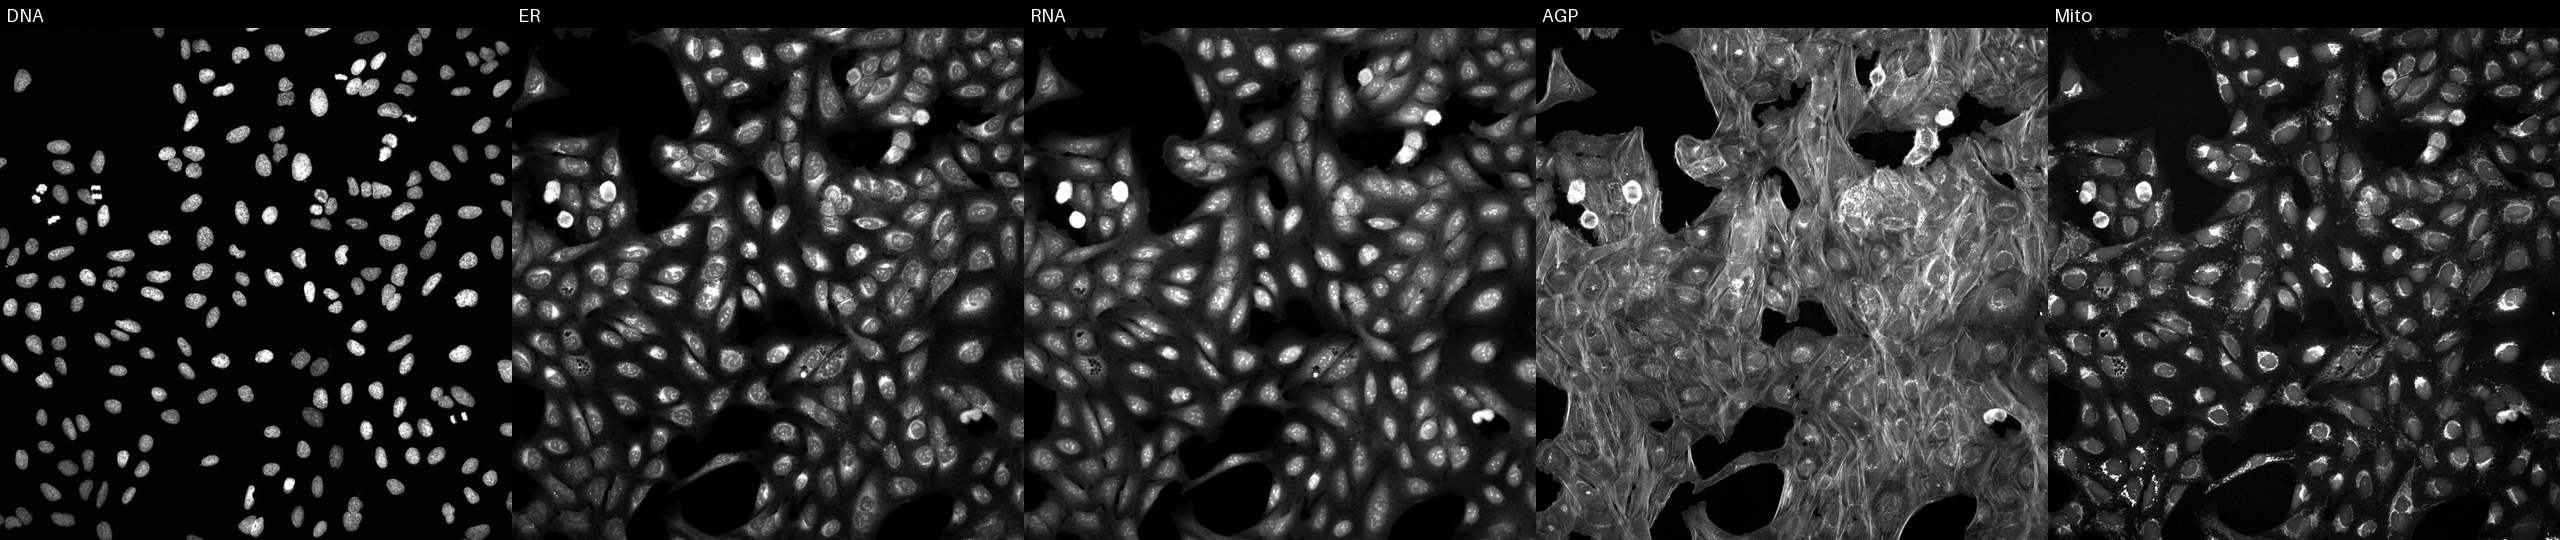
Five-channel Cell Painting image of U2OS cells perturbed with a small-molecule compound [SMILES: Fc1ccccc1CN=c1[nH]cnc2c(-c3ccccc3)noc12] (JUMP id JCP2022_095749). Channels (left→right): DNA (nuclei); ER (endoplasmic reticulum); RNA (nucleoli and cytoplasmic RNA); AGP (actin cytoskeleton, Golgi, and plasma membrane); Mito (mitochondria). Source 6, plate 110000293083, well D20.